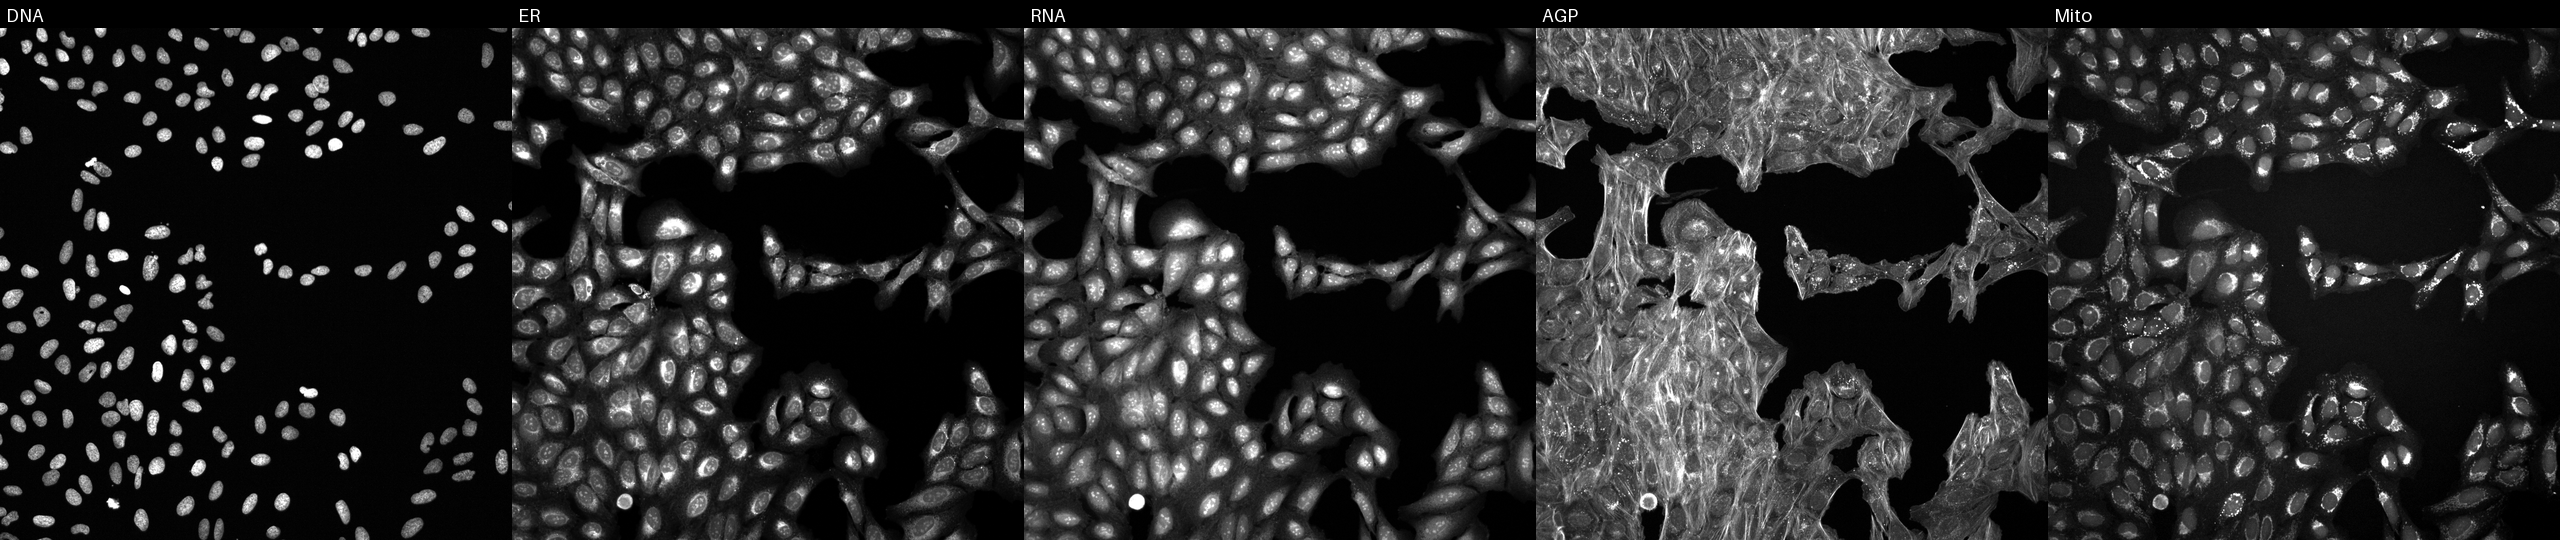
Panels show, left to right, DNA, ER, RNA, AGP, and Mito. U2OS osteosarcoma cells perturbed with a small-molecule compound (InChIKey PQLCPYPGWRNAPJ-UHFFFAOYSA-N) (JUMP id JCP2022_070313). Cell Painting assay, JUMP-CP dataset.